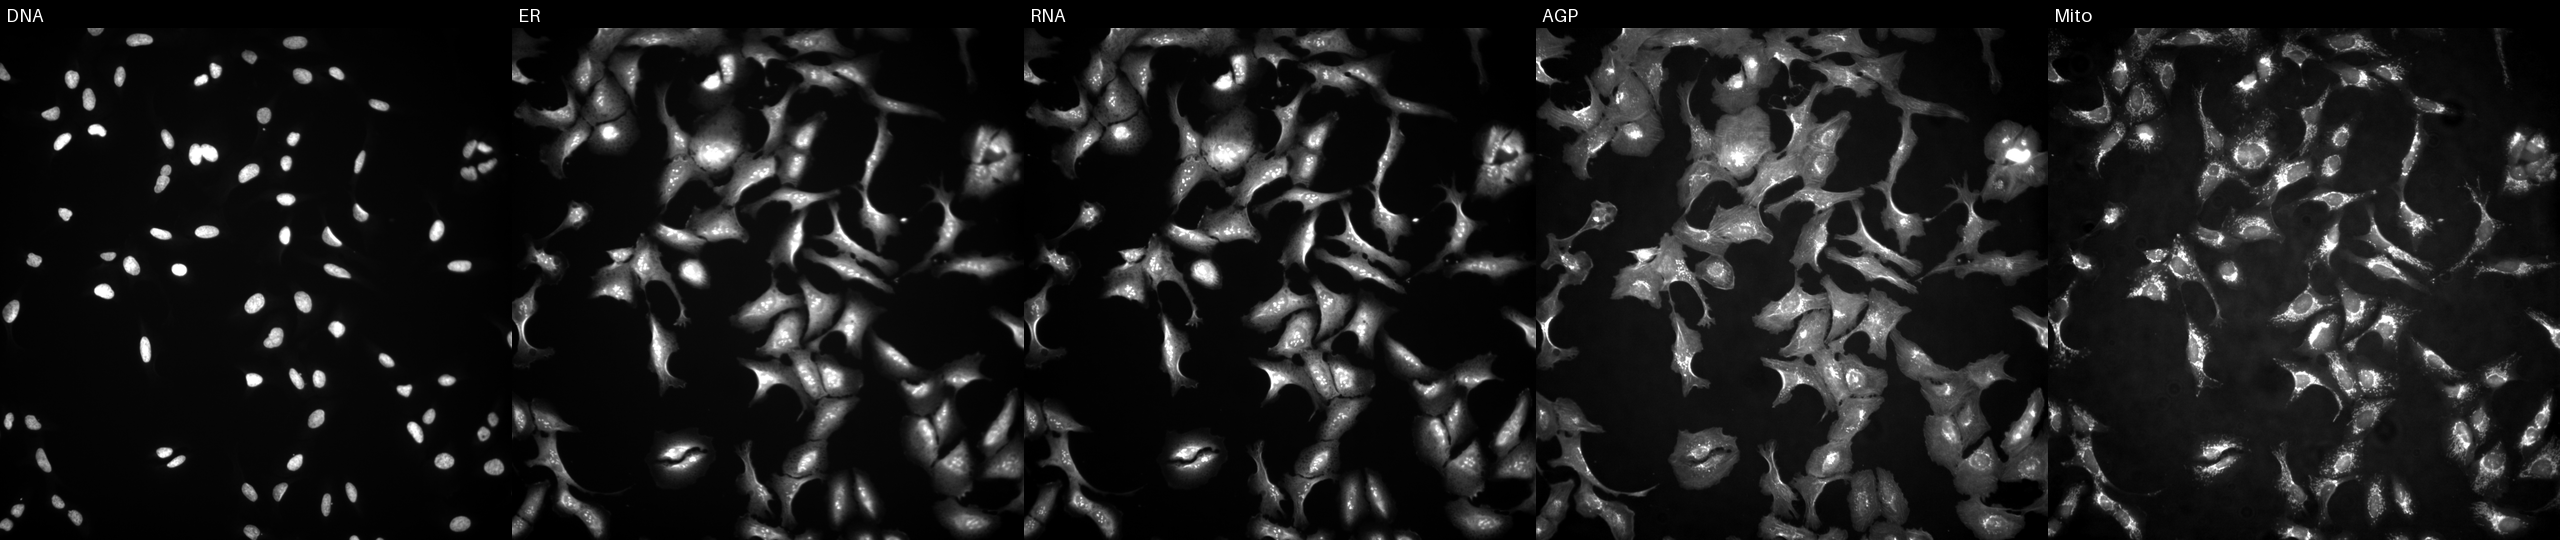
High-content fluorescence microscopy (Cell Painting). Cell line: U2OS. Perturbation: overexpressing PNLDC1 via ORF transduction (JUMP id JCP2022_909047). Panels show, left to right, DNA (nuclei); ER (endoplasmic reticulum); RNA (nucleoli and cytoplasmic RNA); AGP (actin cytoskeleton, Golgi, and plasma membrane); Mito (mitochondria).